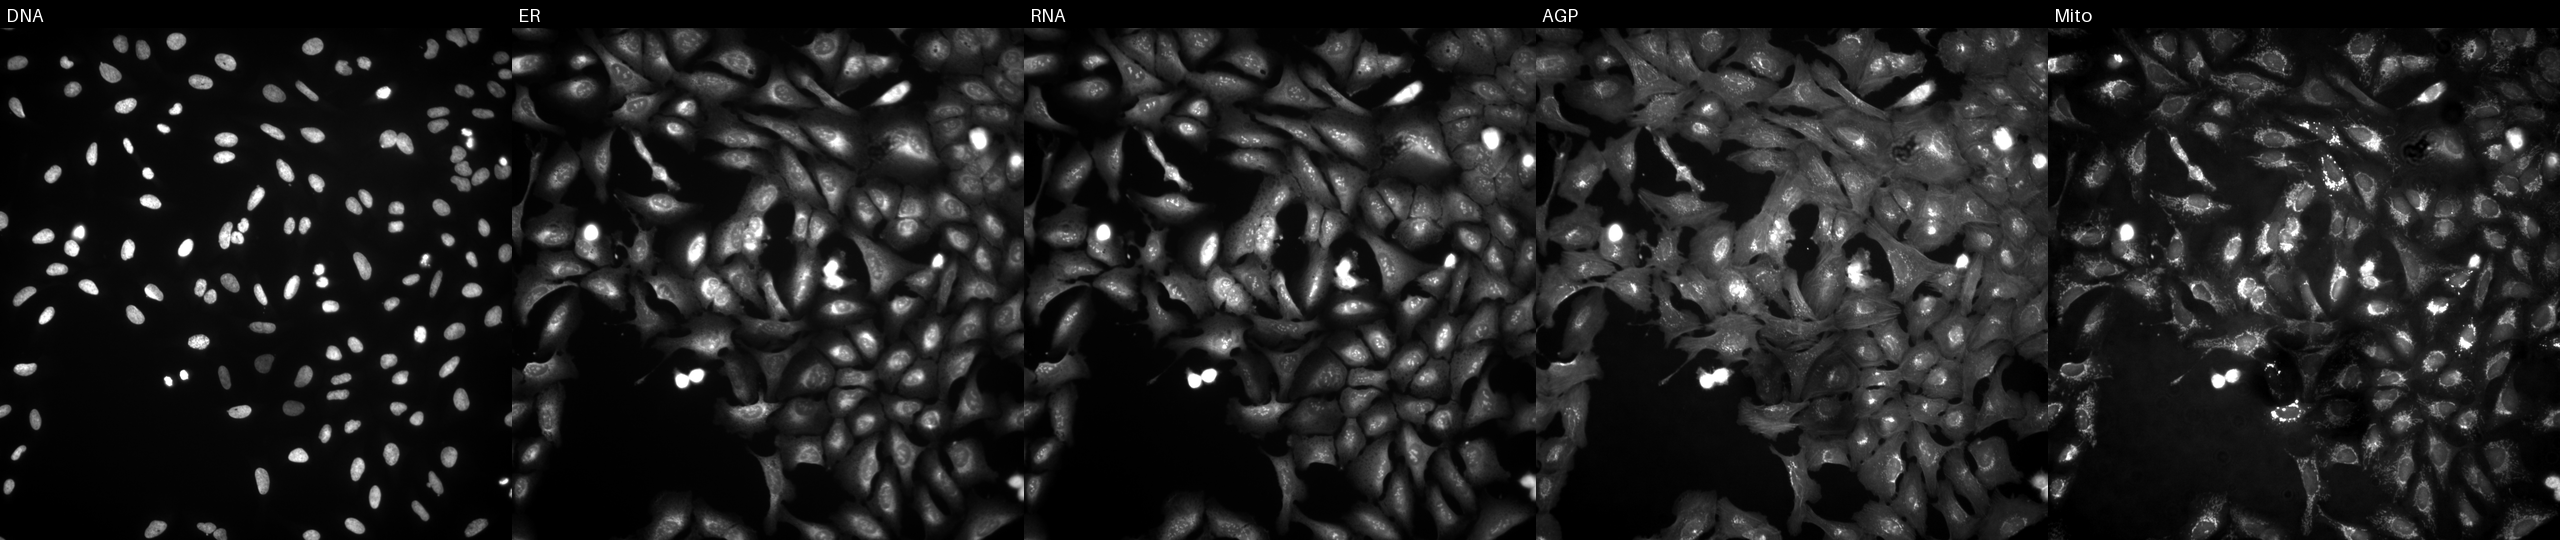
JUMP Cell Painting — ORF plate. U2OS cells transduced with an ORF construct for EDDM3B. The five panels, left to right, show DNA (nuclei); ER (endoplasmic reticulum); RNA (nucleoli and cytoplasmic RNA); AGP (actin cytoskeleton, Golgi, and plasma membrane); Mito (mitochondria).